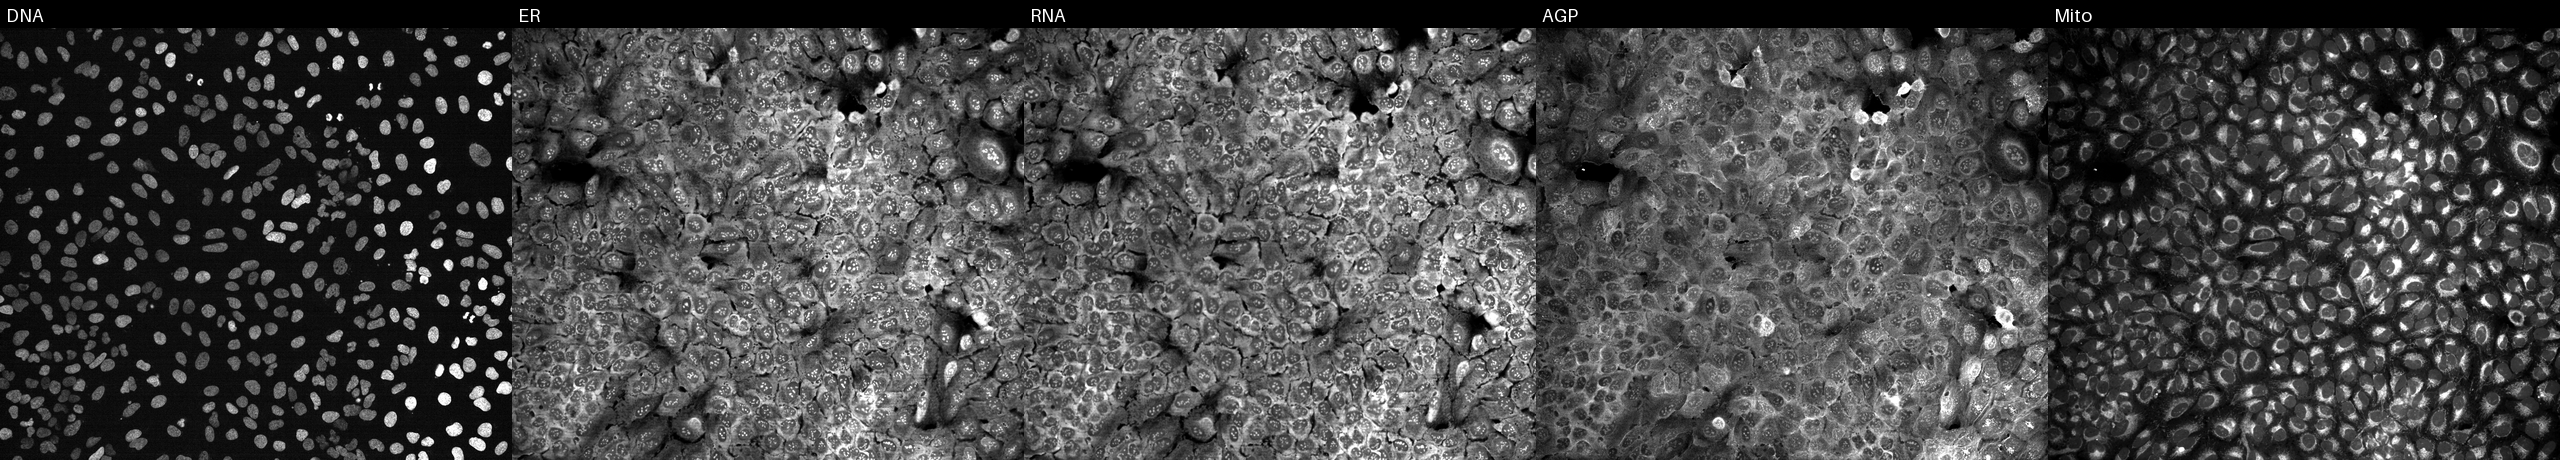
Five-channel Cell Painting image of U2OS cells following CRISPR knockout of PEX5. From left to right: Hoechst 33342, concanavalin A, SYTO 14, phalloidin and WGA, MitoTracker. Source 13, plate CP-CC9-R4-03, well F07.